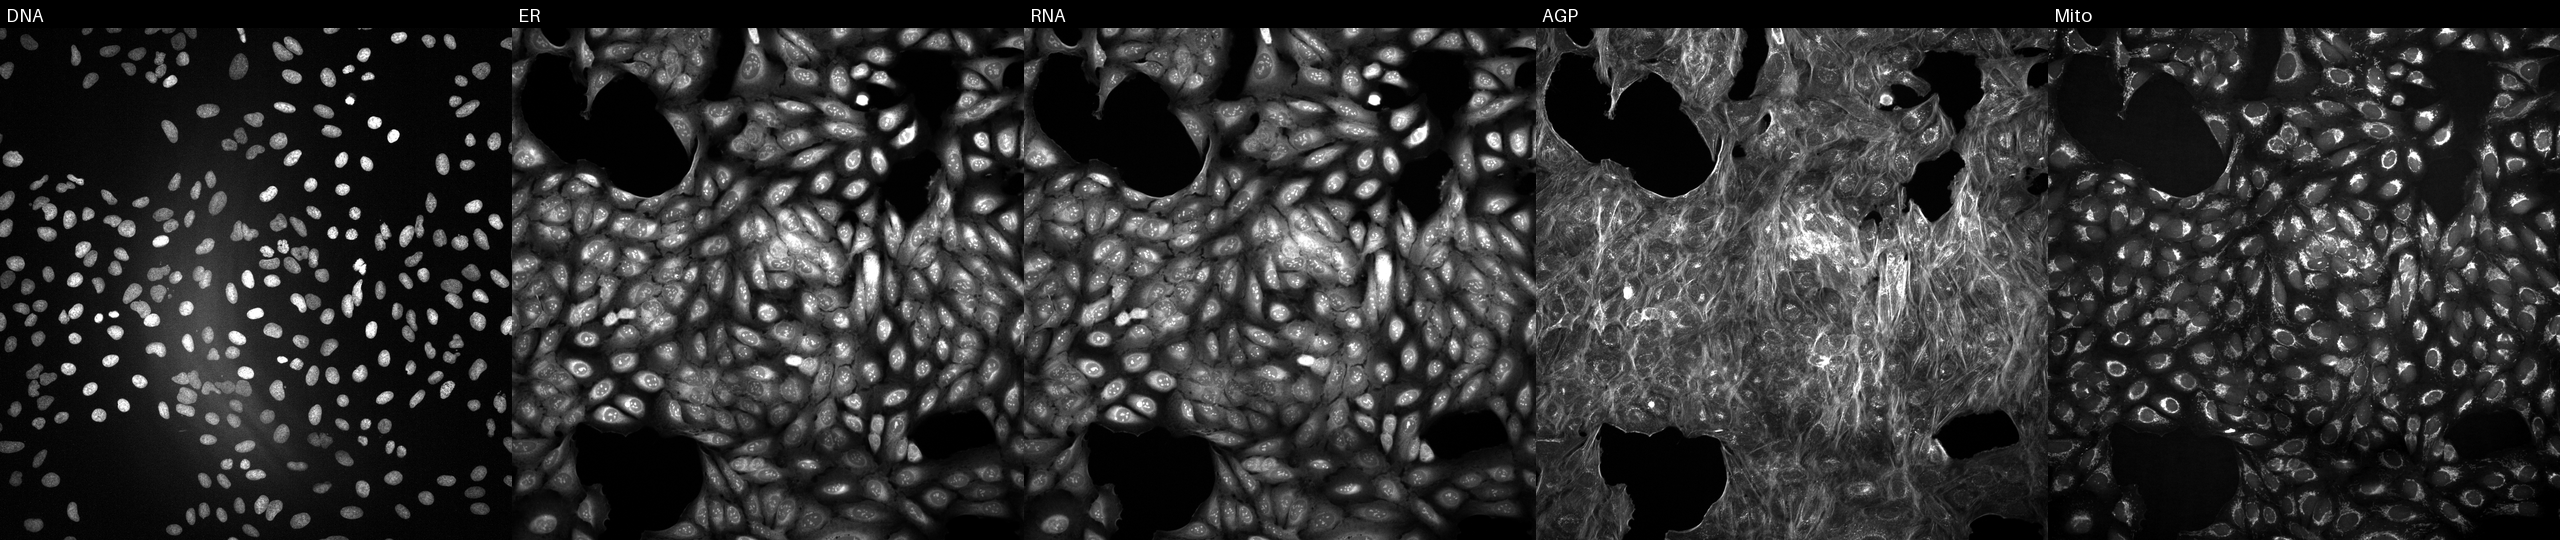
JUMP Cell Painting — COMPOUND plate. U2OS cells treated with DMSO vehicle only (negative control). Panels show, left to right, Hoechst 33342, concanavalin A, SYTO 14, phalloidin and WGA, MitoTracker.